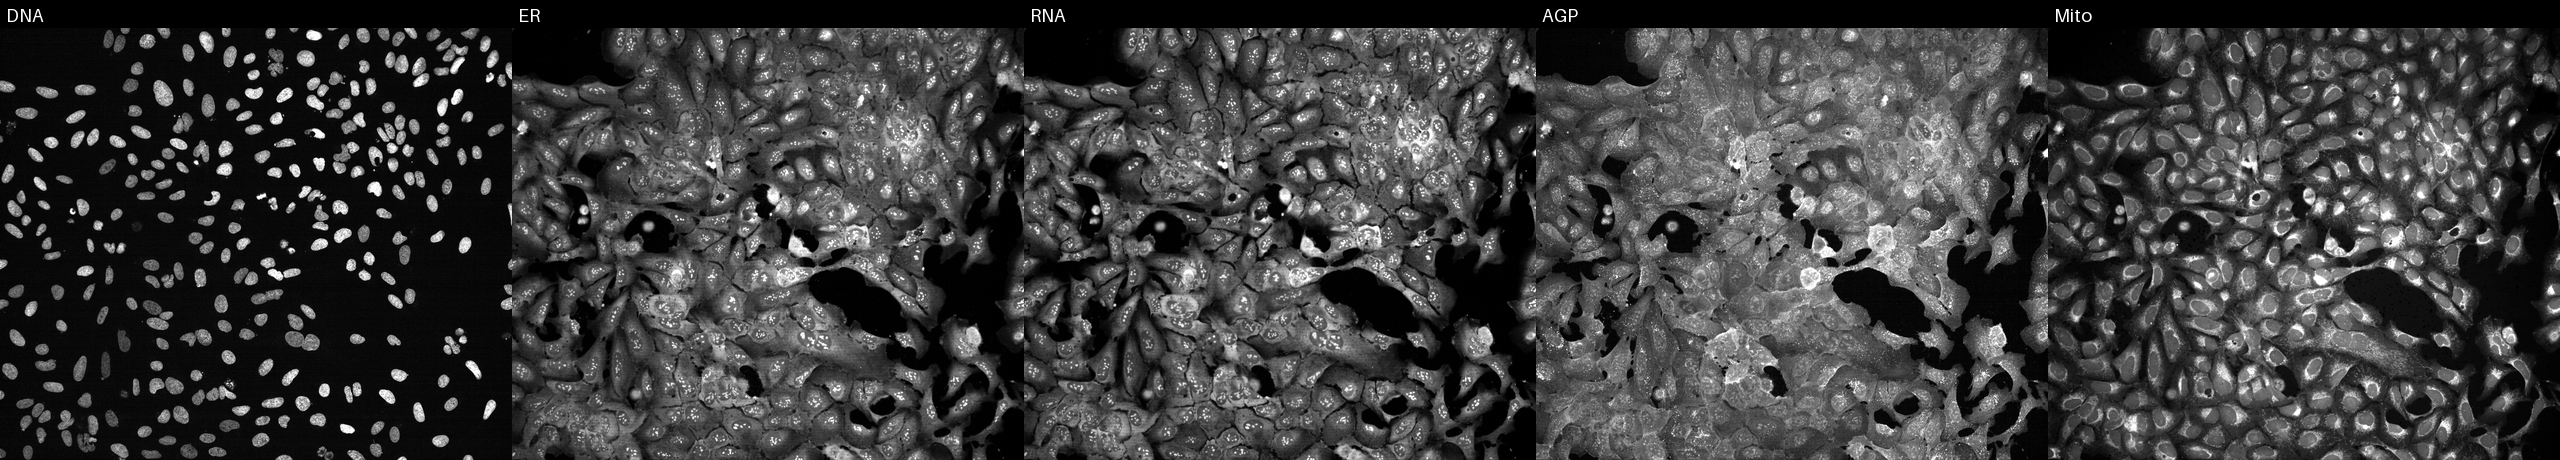
Five-channel Cell Painting image of U2OS cells following CRISPR knockout of SLC2A4 (JUMP id JCP2022_806489). Panels show, left to right, Hoechst 33342, concanavalin A, SYTO 14, phalloidin and WGA, MitoTracker.